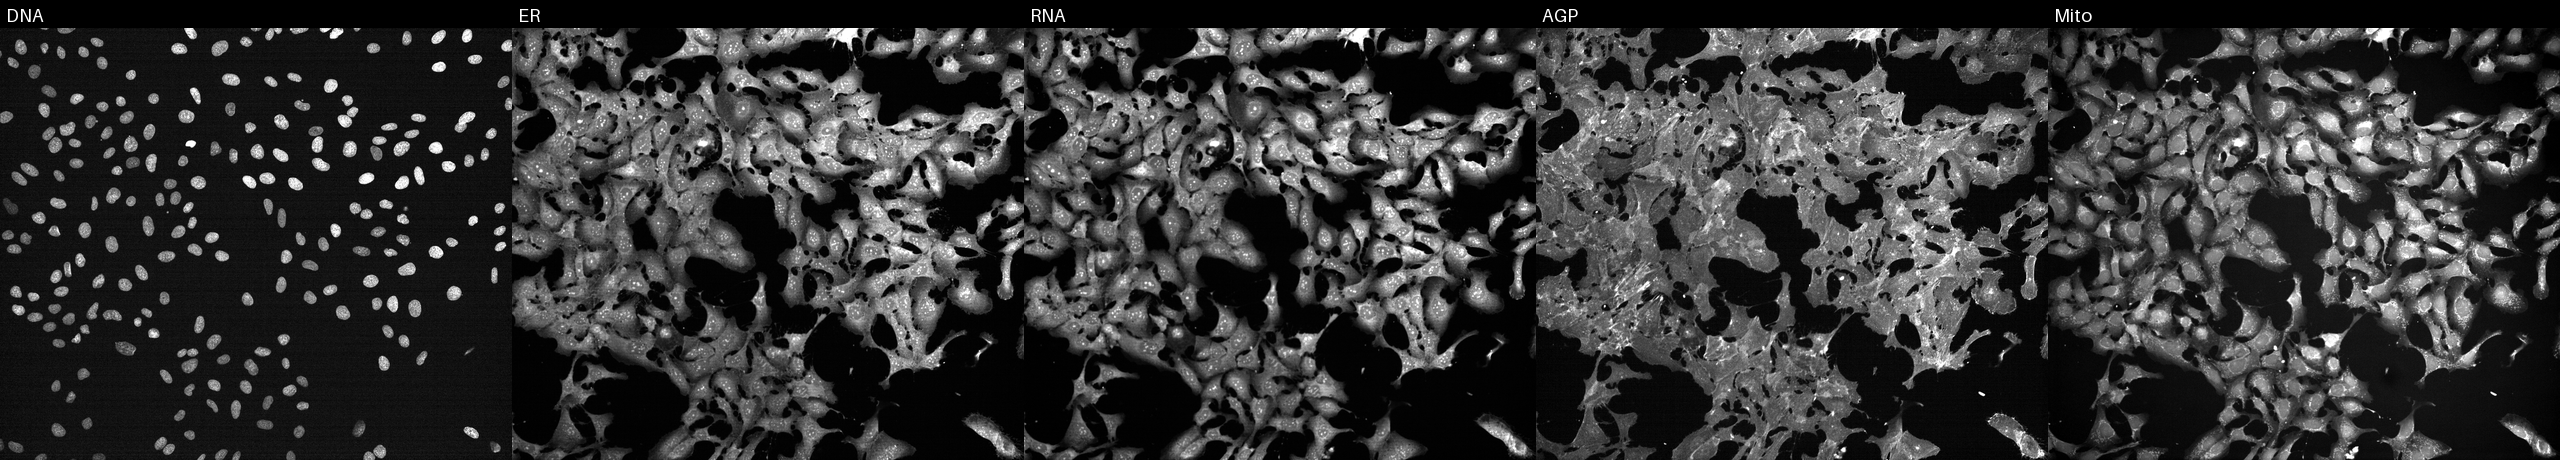
Channels (left→right): DNA (nuclei); ER (endoplasmic reticulum); RNA (nucleoli and cytoplasmic RNA); AGP (actin cytoskeleton, Golgi, and plasma membrane); Mito (mitochondria). U2OS osteosarcoma cells perturbed with a small-molecule compound (InChIKey DSLRVRBSNLHVBH-UHFFFAOYSA-N) [SMILES: OCc1ccc(CO)o1]. Cell Painting assay, JUMP-CP dataset.